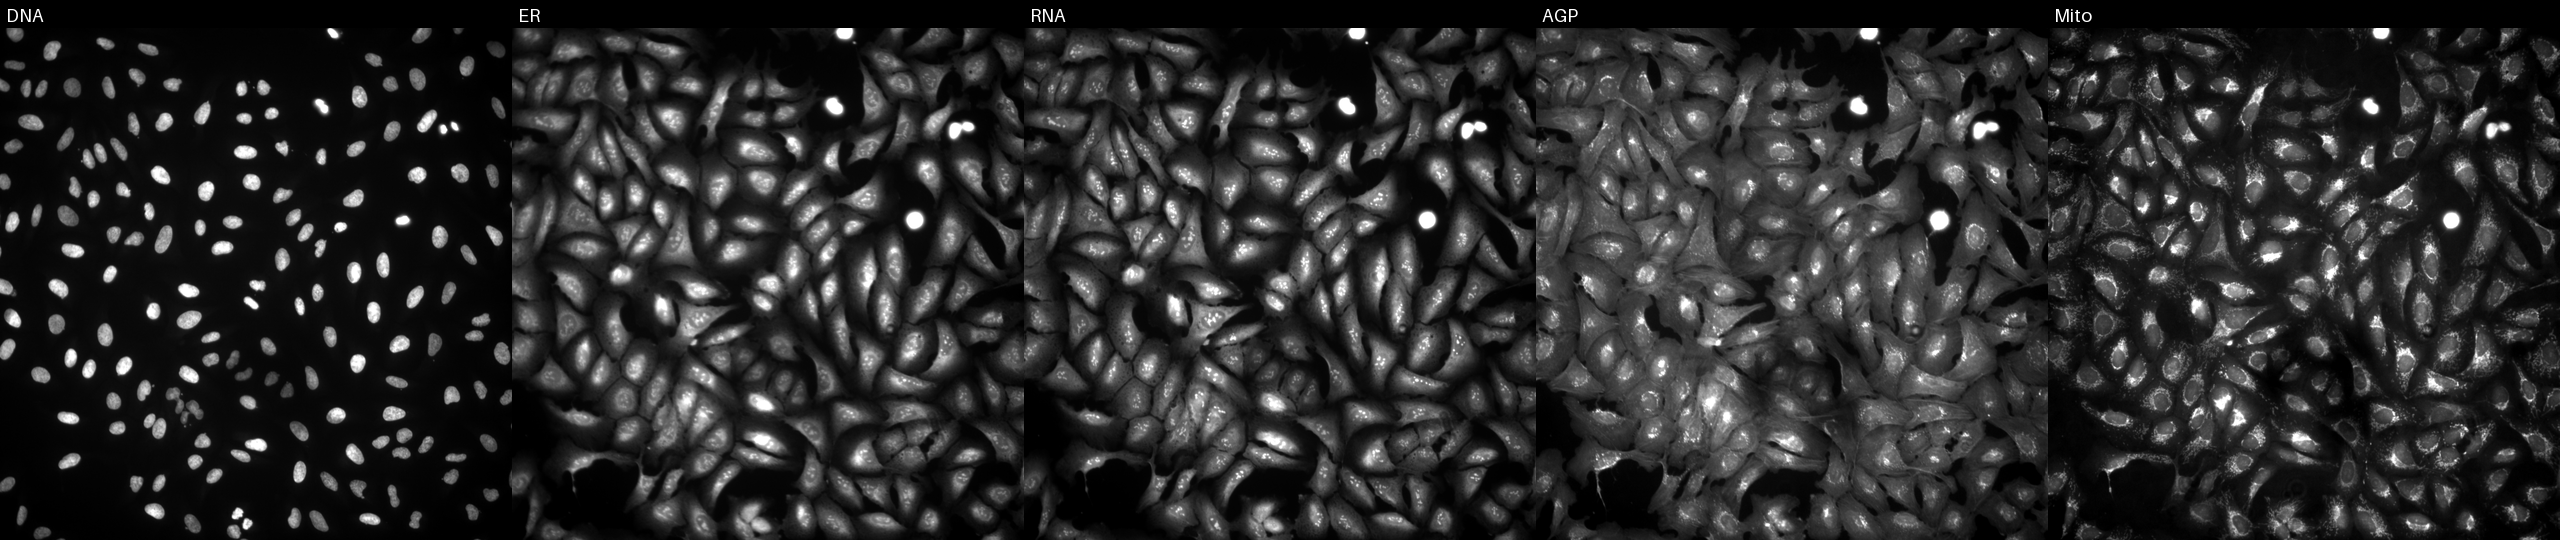
High-content fluorescence microscopy (Cell Painting). Cell line: U2OS. Perturbation: with ANKRD40CL overexpressed (ORF). Channels (left→right): Hoechst 33342, concanavalin A, SYTO 14, phalloidin and WGA, MitoTracker. Source 4, plate BR00124790, well E02.